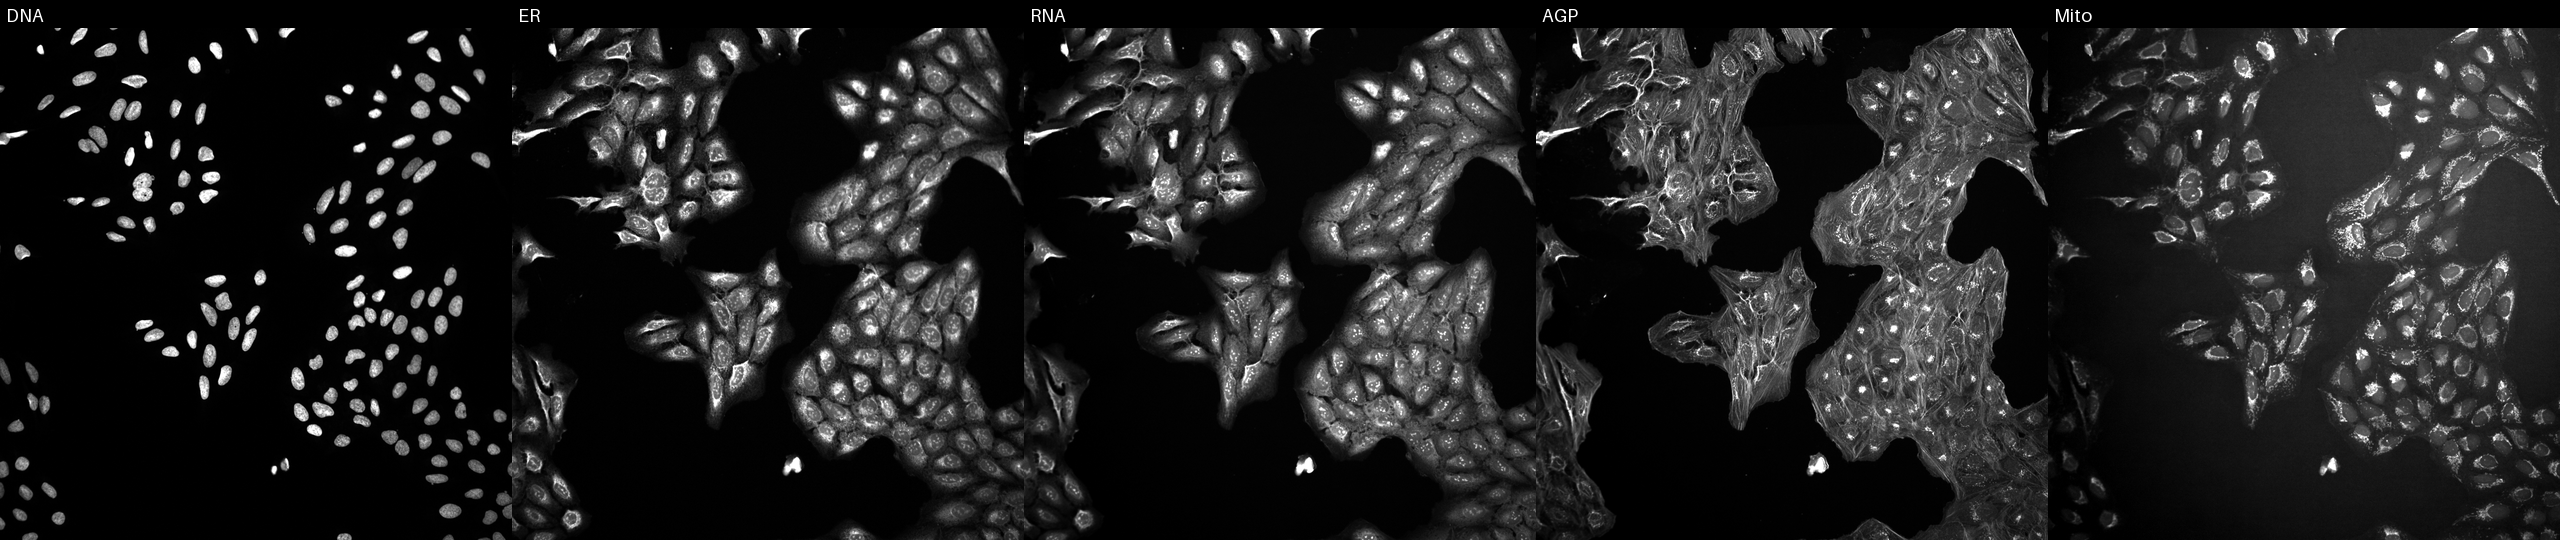
JUMP Cell Painting — COMPOUND plate. U2OS cells in an empty control well (no perturbation). From left to right: DNA (nuclei); ER (endoplasmic reticulum); RNA (nucleoli and cytoplasmic RNA); AGP (actin cytoskeleton, Golgi, and plasma membrane); Mito (mitochondria). Source 10, plate Dest210531-152324, well G19.